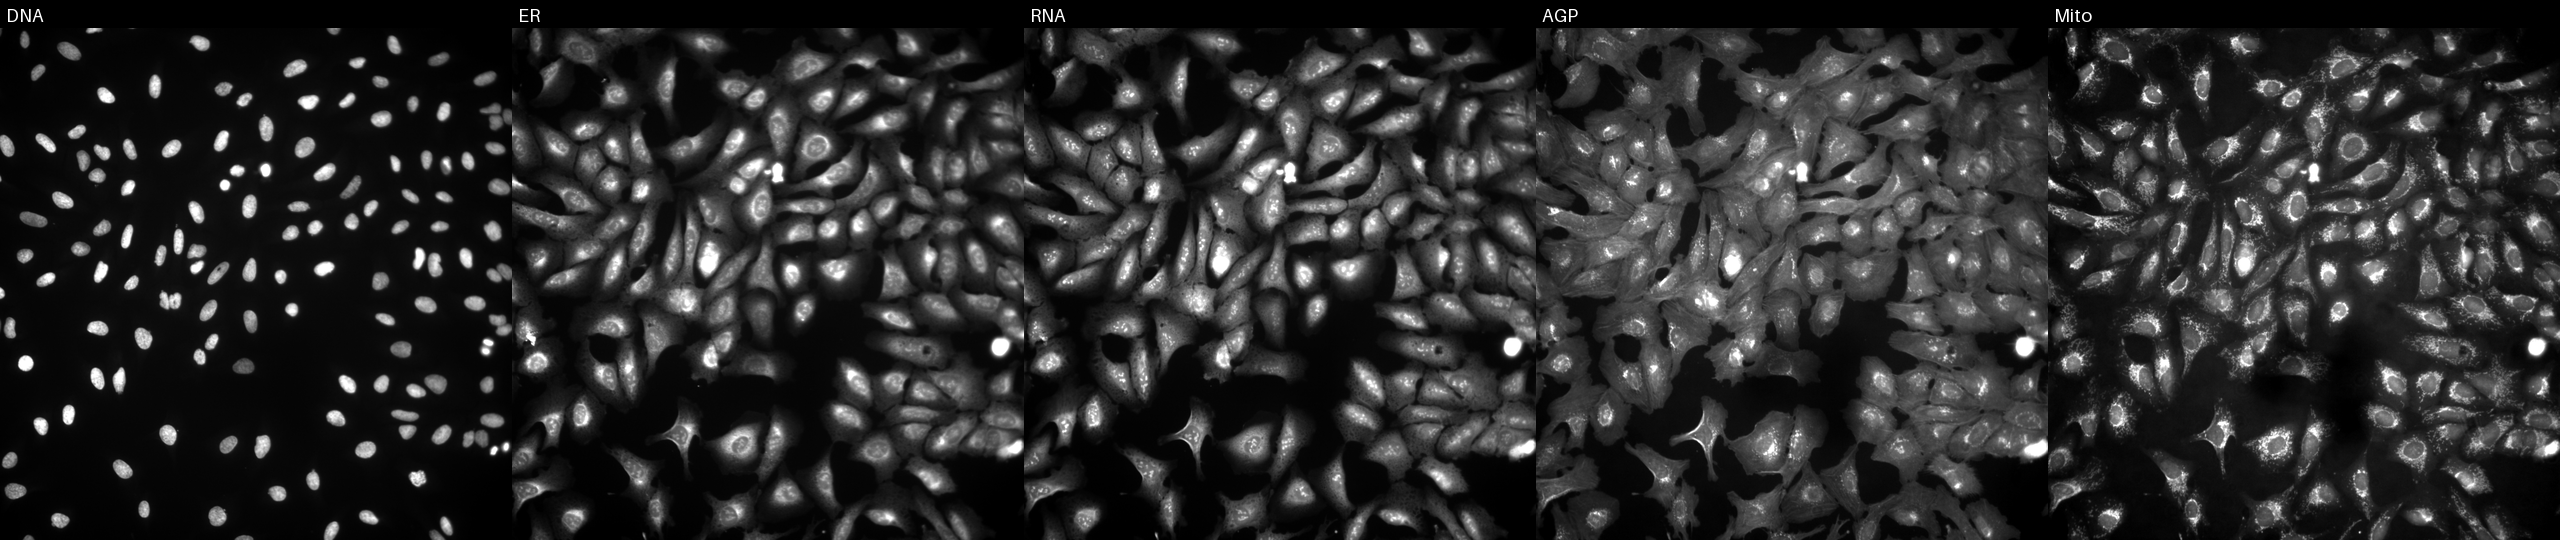
U2OS cells, Cell Painting assay, overexpressing SLC15A1 via ORF transduction. From left to right: DNA, ER, RNA, AGP, and Mito. Each panel is percentile-stretched 16-bit fluorescence.